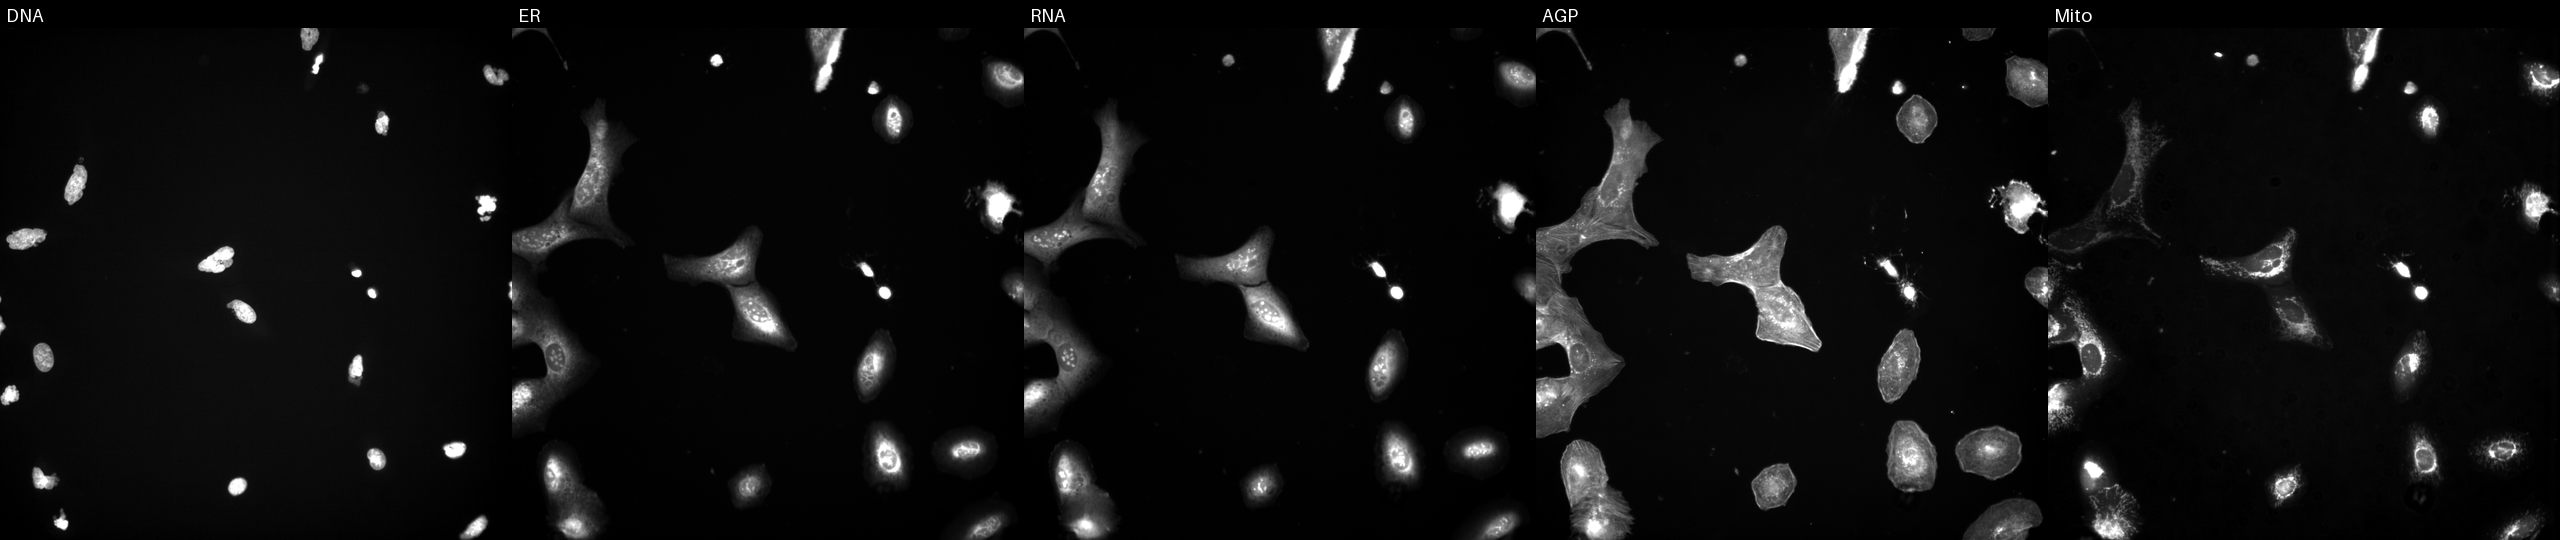
This image strip shows the five Cell Painting channels for a single field of U2OS cells exposed to a small-molecule compound (InChIKey GQXSULRYFDAMOO-UHFFFAOYSA-N). Channels (left→right): DNA (nuclei); ER (endoplasmic reticulum); RNA (nucleoli and cytoplasmic RNA); AGP (actin cytoskeleton, Golgi, and plasma membrane); Mito (mitochondria).